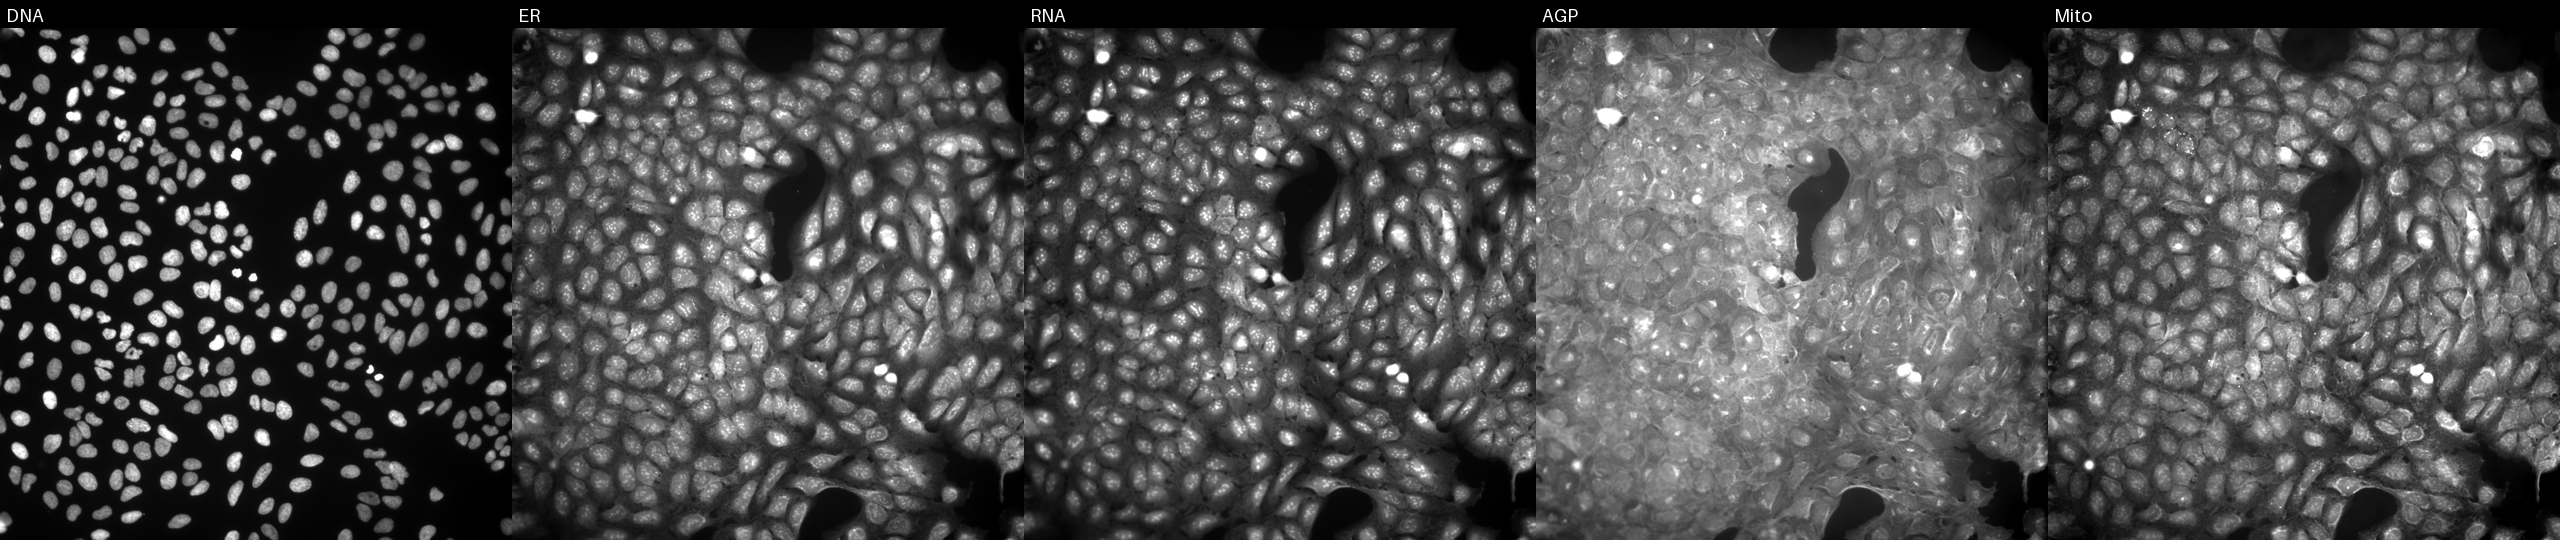
The five panels, left to right, show DNA (nuclei); ER (endoplasmic reticulum); RNA (nucleoli and cytoplasmic RNA); AGP (actin cytoskeleton, Golgi, and plasma membrane); Mito (mitochondria). U2OS osteosarcoma cells exposed to a small-molecule compound. Cell Painting assay, JUMP-CP dataset.